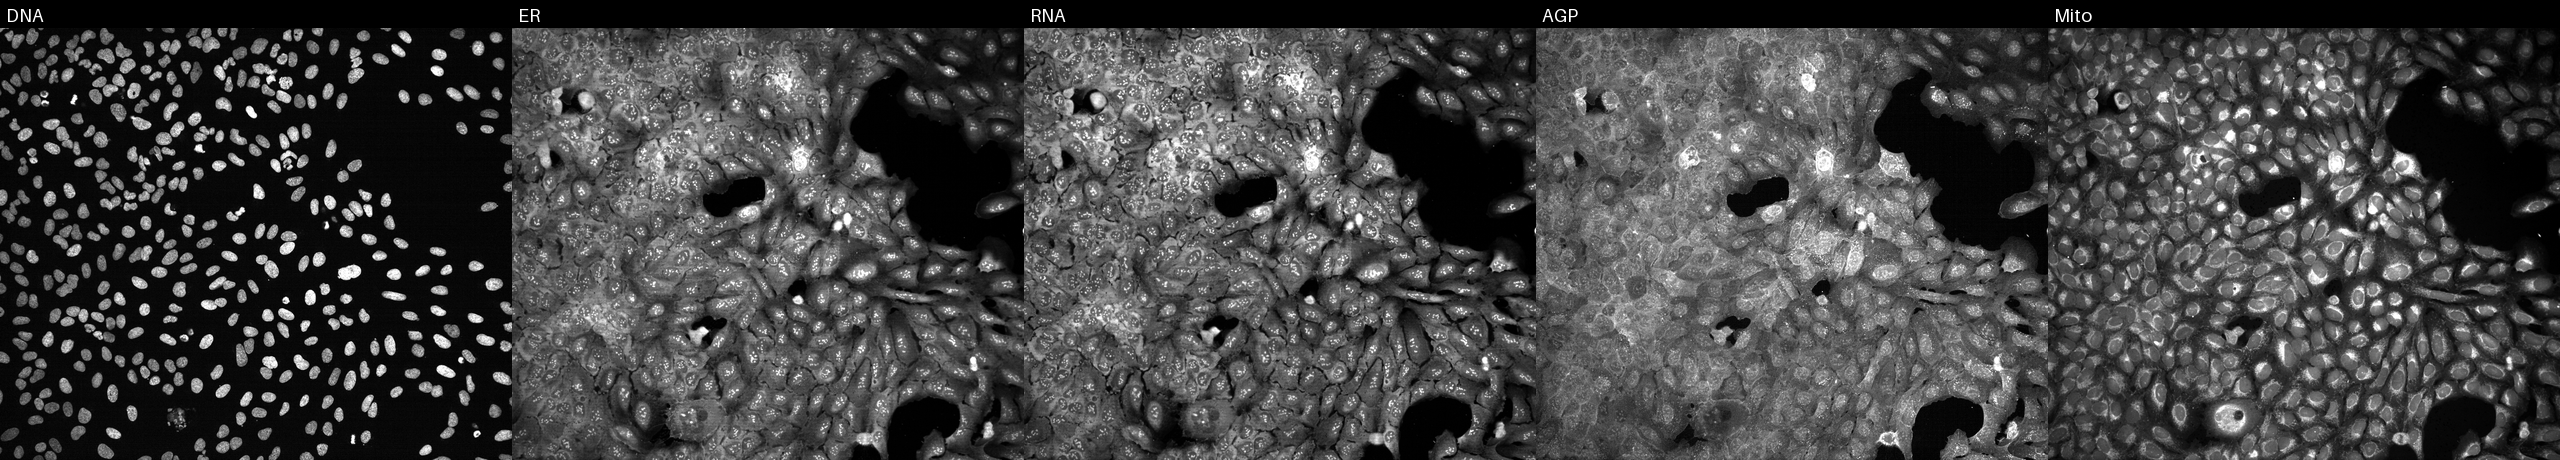
U2OS cells, Cell Painting assay, following CRISPR knockout of UGT1A4. The five panels, left to right, show DNA, ER, RNA, AGP, and Mito. Each panel is percentile-stretched 16-bit fluorescence. Source 13, plate CP-CC9-R5-01, well N05.